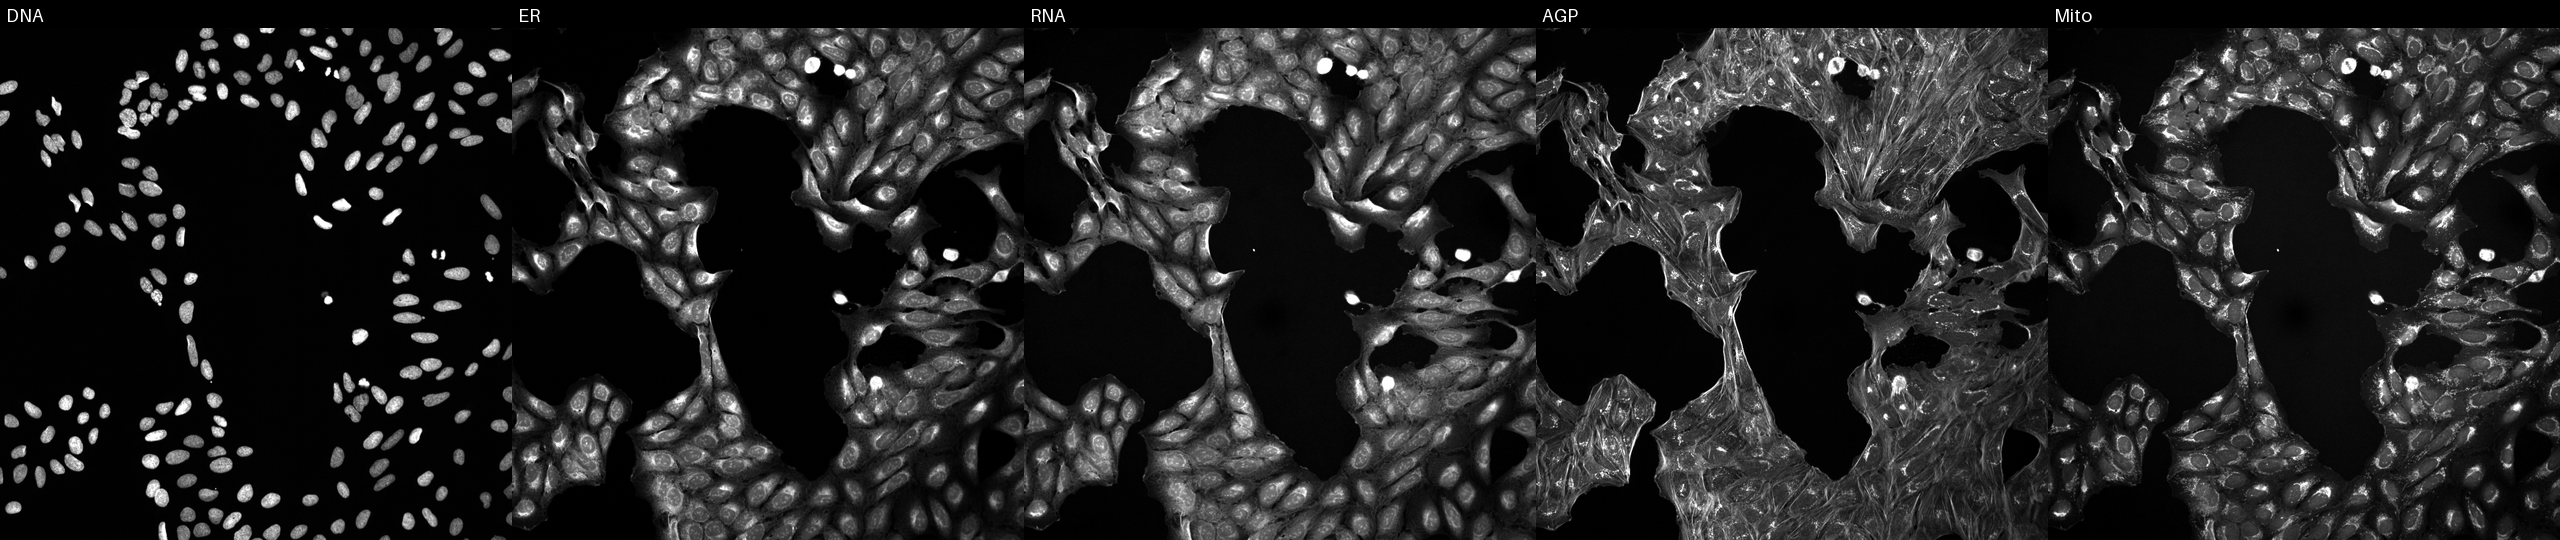
This image strip shows the five Cell Painting channels for a single field of U2OS cells treated with a small-molecule compound (InChIKey JUUFBMODXQKSTD-UHFFFAOYSA-N) [SMILES: CCOC(=O)Nc1ccc(=NCc2ccc(F)cc2)[nH]c1N]. The five panels, left to right, show Hoechst 33342, concanavalin A, SYTO 14, phalloidin and WGA, MitoTracker.